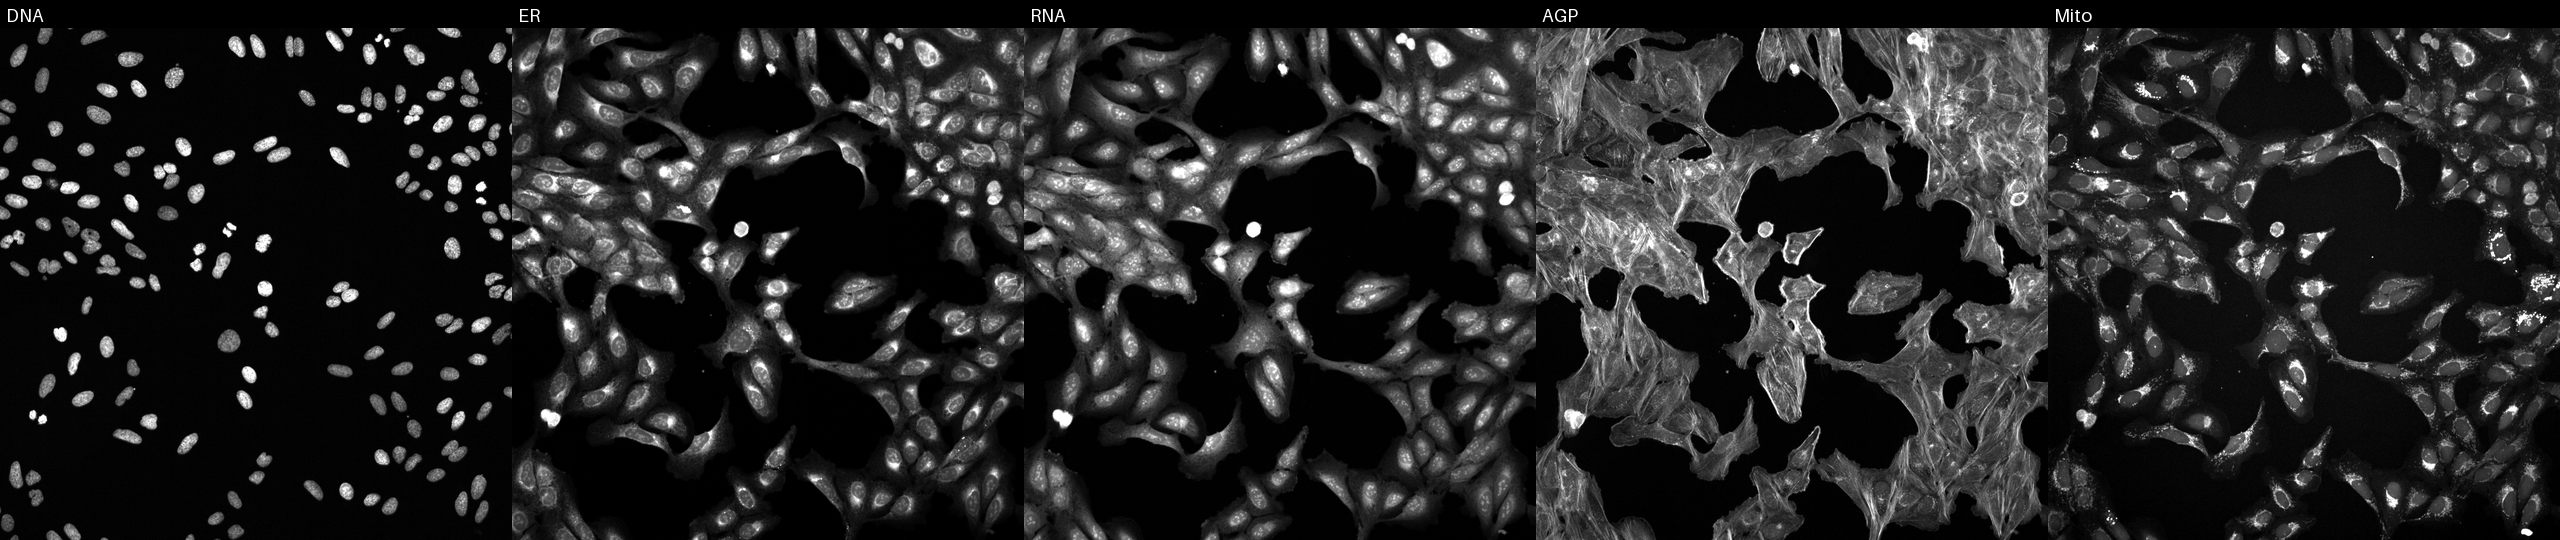
JUMP Cell Painting — TARGET2 plate. U2OS cells treated with a small-molecule compound (InChIKey IIQUYGWWHIHOCF-UHFFFAOYSA-N) [SMILES: O=C(NCCO)c1cccc(-c2cc(=Nc3ccc(OC(F)(F)F)cc3)[nH]cn2)c1]. Channels (left→right): DNA, ER, RNA, AGP, and Mito.